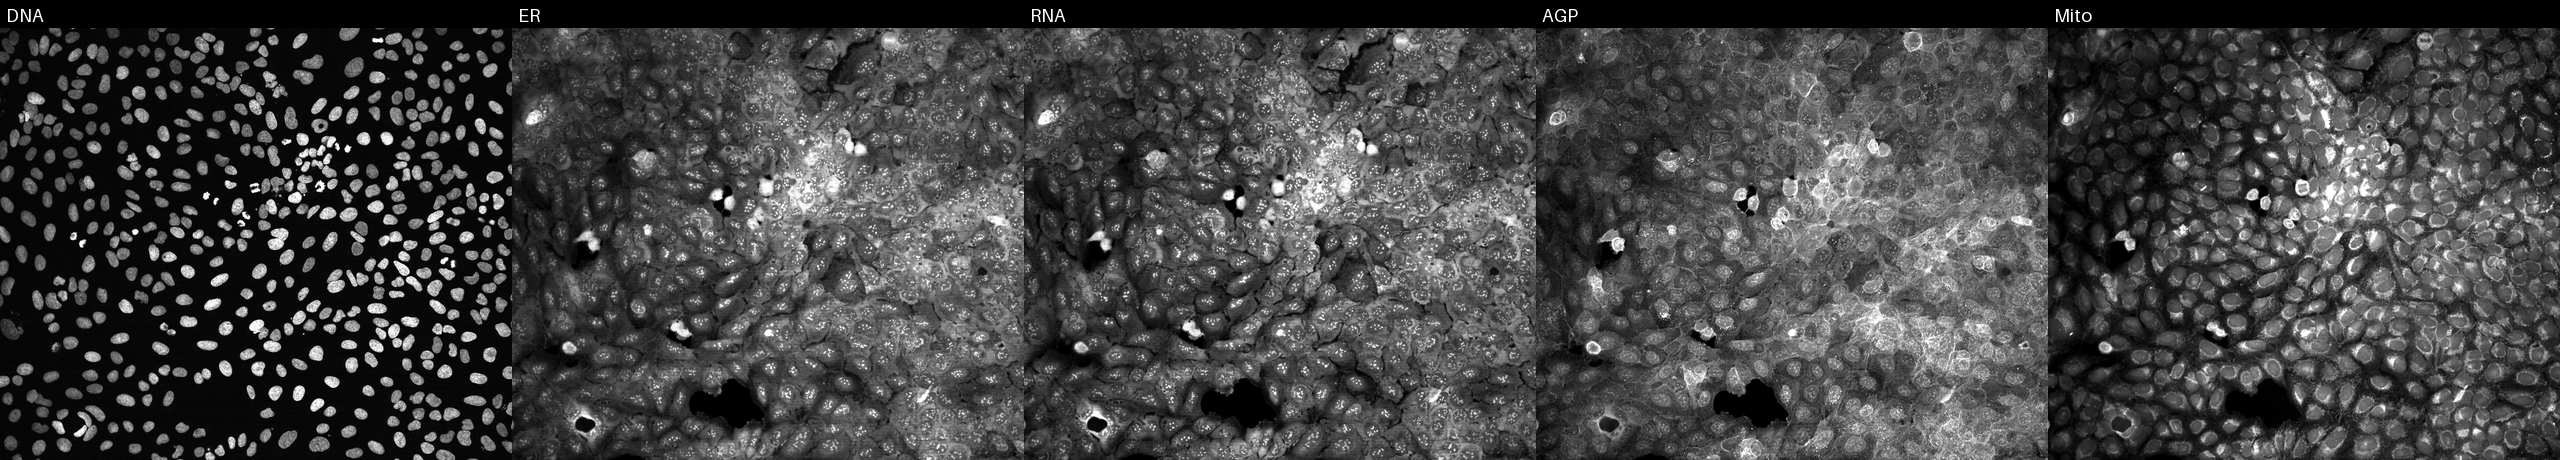
This image strip shows the five Cell Painting channels for a single field of U2OS cells treated with quinidine (positive-control compound) (JUMP id JCP2022_050797). The five panels, left to right, show DNA, ER, RNA, AGP, and Mito. Source 13, plate CP-CC9-R5-01, well P24.